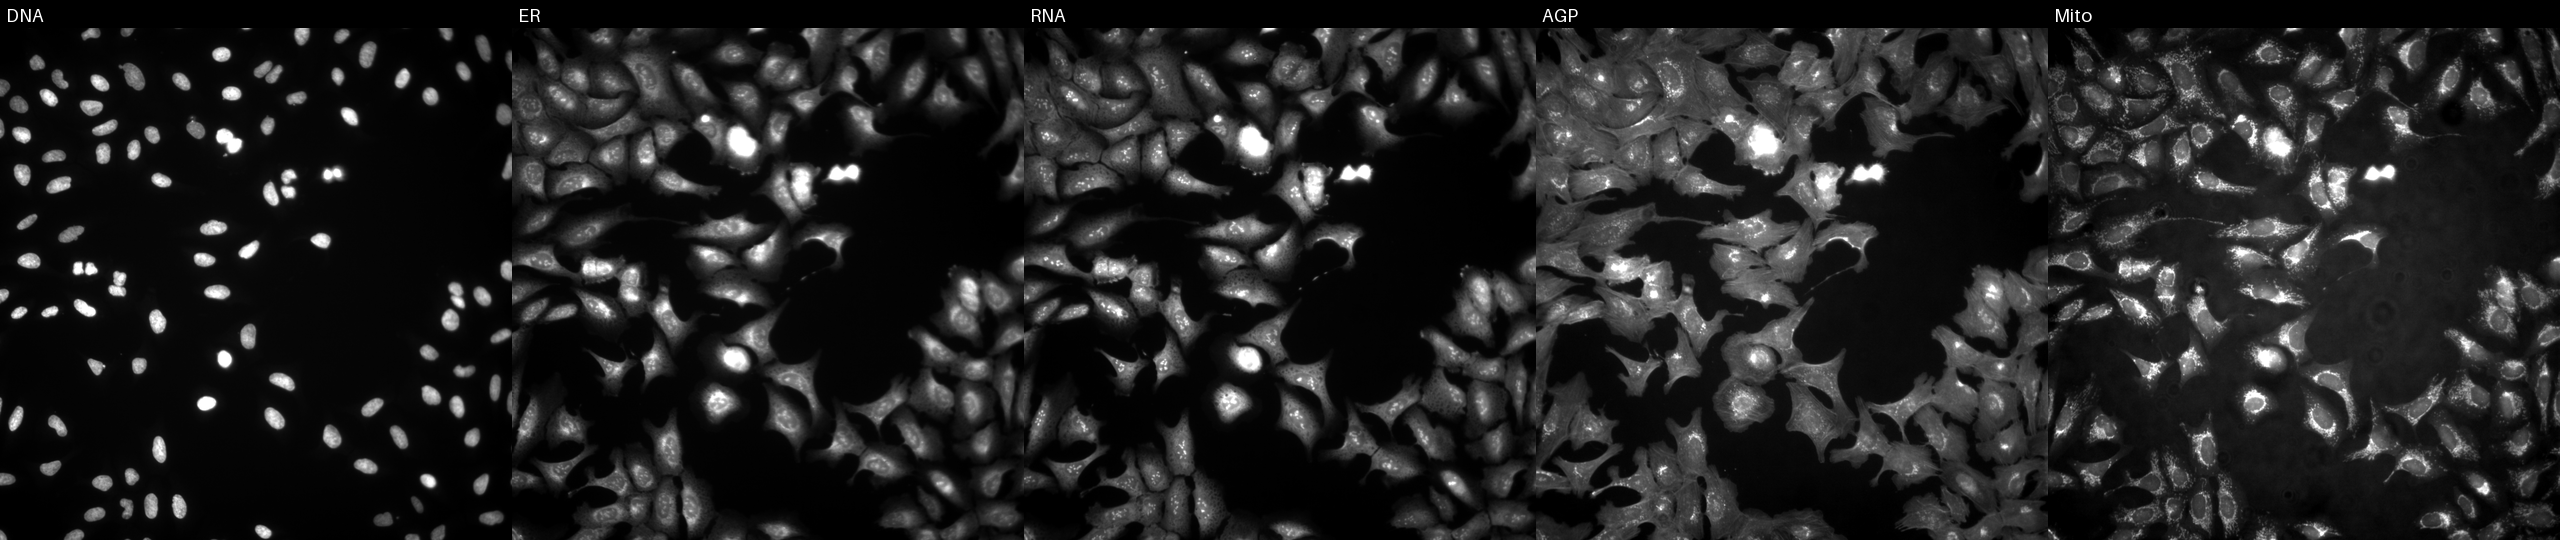
High-content fluorescence microscopy (Cell Painting). Cell line: U2OS. Perturbation: with CD8B overexpressed (ORF) (JUMP id JCP2022_905567). Panels show, left to right, Hoechst 33342, concanavalin A, SYTO 14, phalloidin and WGA, MitoTracker.